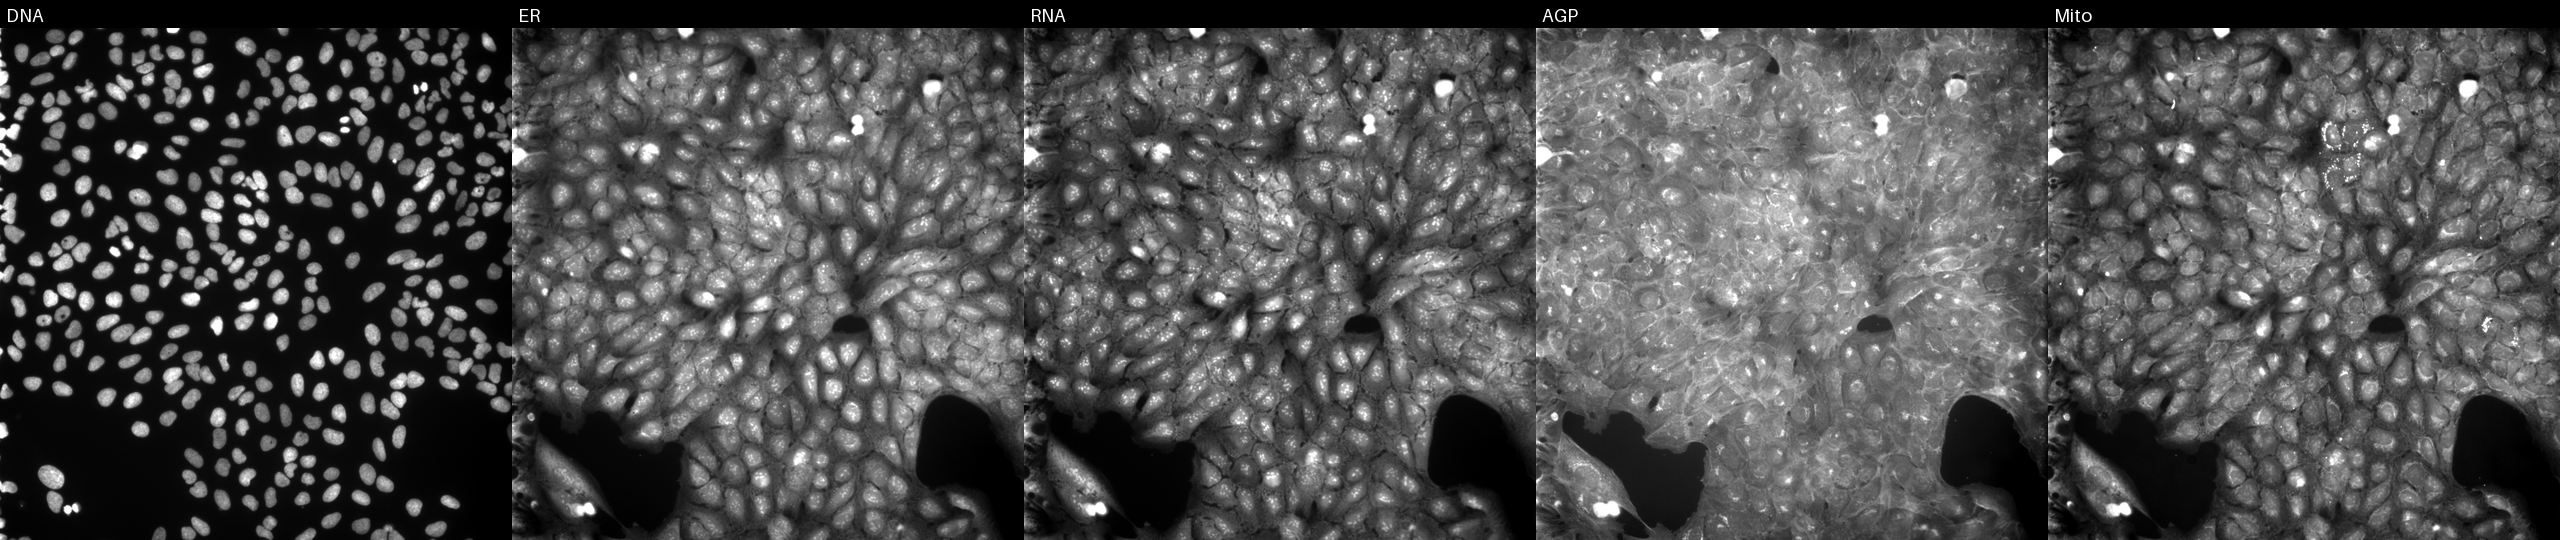
JUMP Cell Painting — COMPOUND plate. U2OS cells exposed to a small-molecule compound (InChIKey WVQSUZHTTPJWBH-UHFFFAOYSA-N). From left to right: Hoechst 33342, concanavalin A, SYTO 14, phalloidin and WGA, MitoTracker.